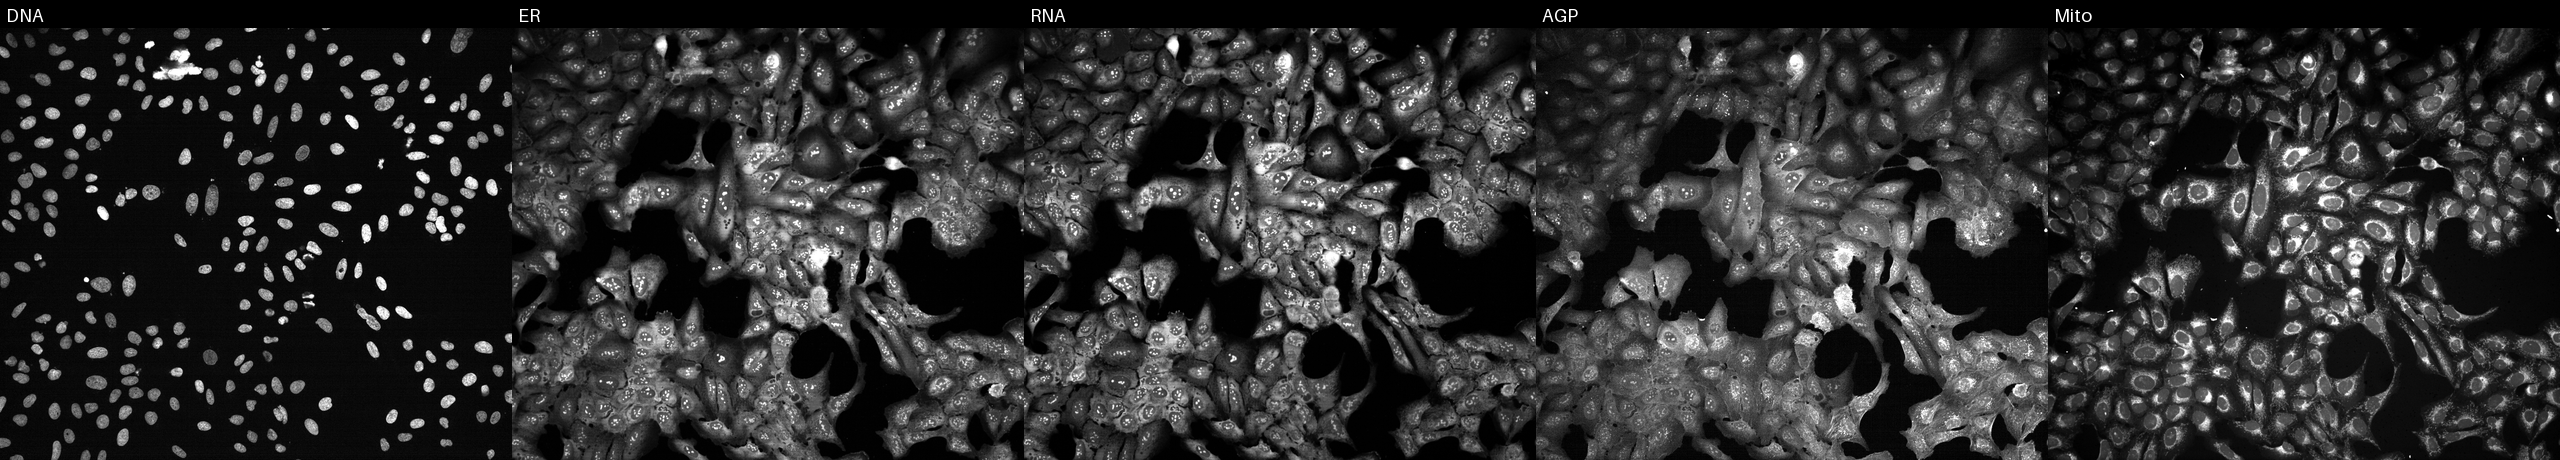
JUMP Cell Painting — CRISPR plate. U2OS cells following CRISPR knockout of ECM1 (JUMP id JCP2022_801995). From left to right: DNA, ER, RNA, AGP, and Mito. Source 13, plate CP-CC9-R4-04, well P14.